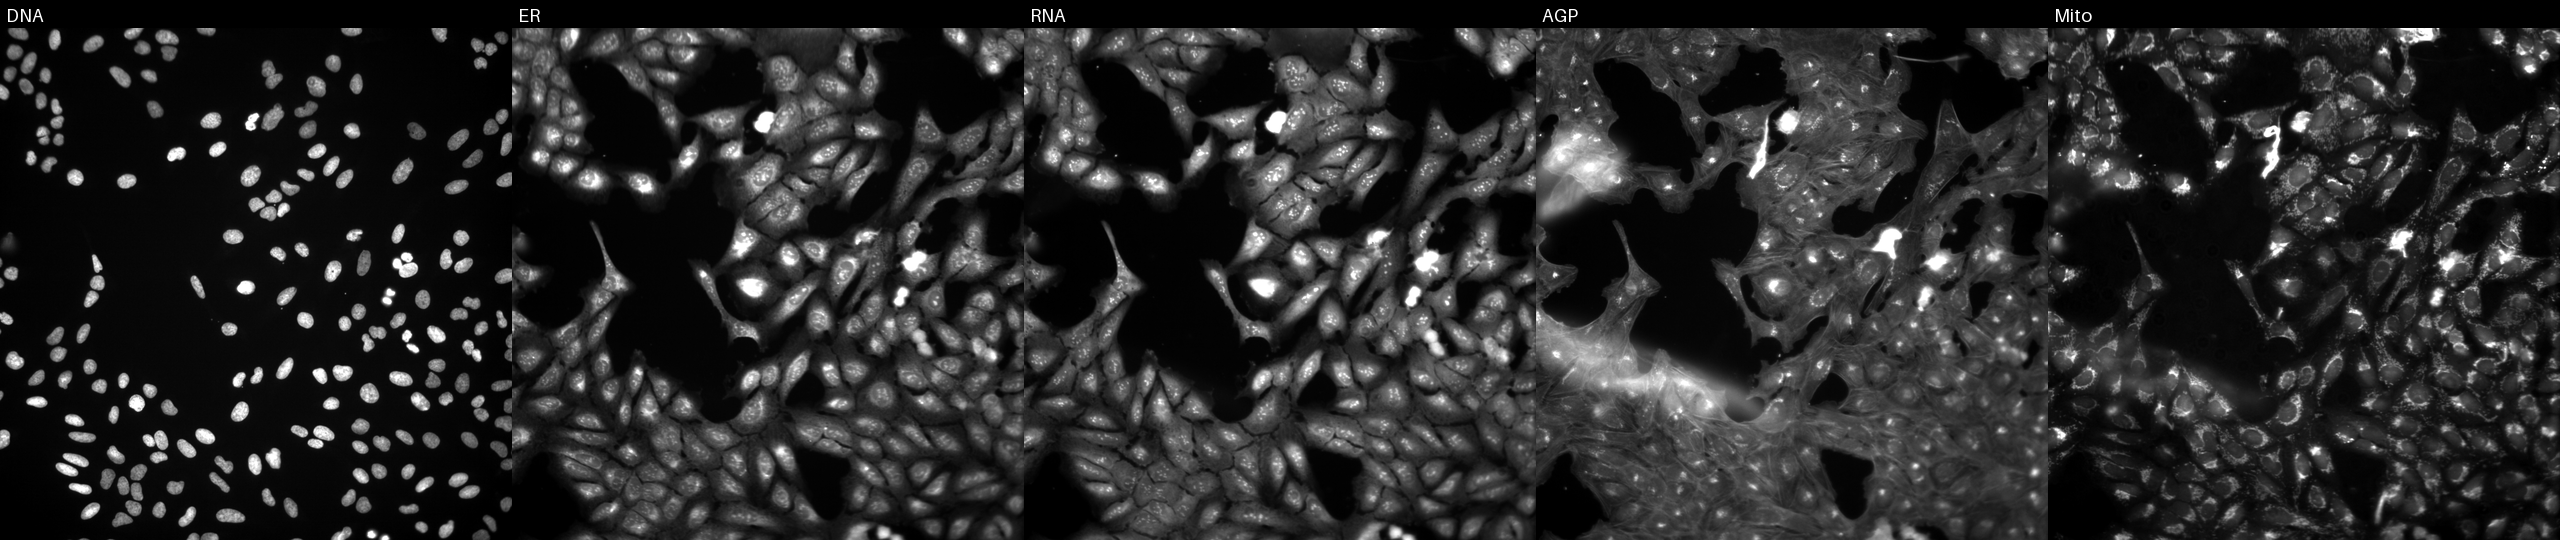
U2OS cells, Cell Painting assay, perturbed with a small-molecule compound (InChIKey KBPLFHHGFOOTCA-UHFFFAOYSA-N) (JUMP id JCP2022_043547). From left to right: Hoechst 33342, concanavalin A, SYTO 14, phalloidin and WGA, MitoTracker. Each panel is percentile-stretched 16-bit fluorescence.